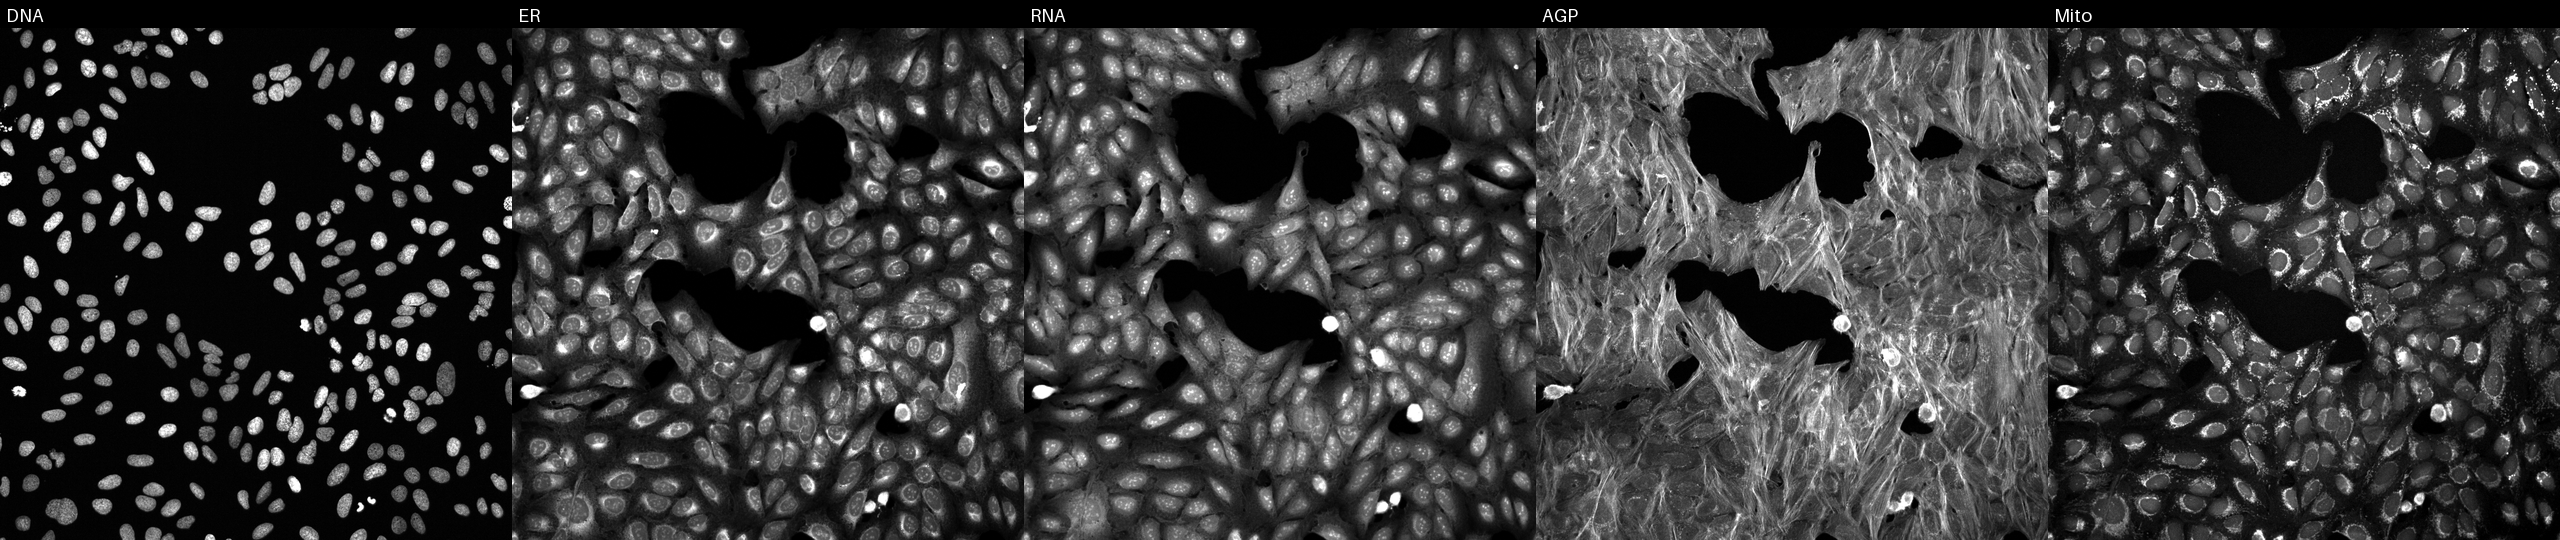
The five panels, left to right, show DNA (nuclei); ER (endoplasmic reticulum); RNA (nucleoli and cytoplasmic RNA); AGP (actin cytoskeleton, Golgi, and plasma membrane); Mito (mitochondria). U2OS osteosarcoma cells treated with a small-molecule compound (InChIKey FYIBXBFDXNPBSF-UHFFFAOYSA-N) (JUMP id JCP2022_023781). Cell Painting assay, JUMP-CP dataset.